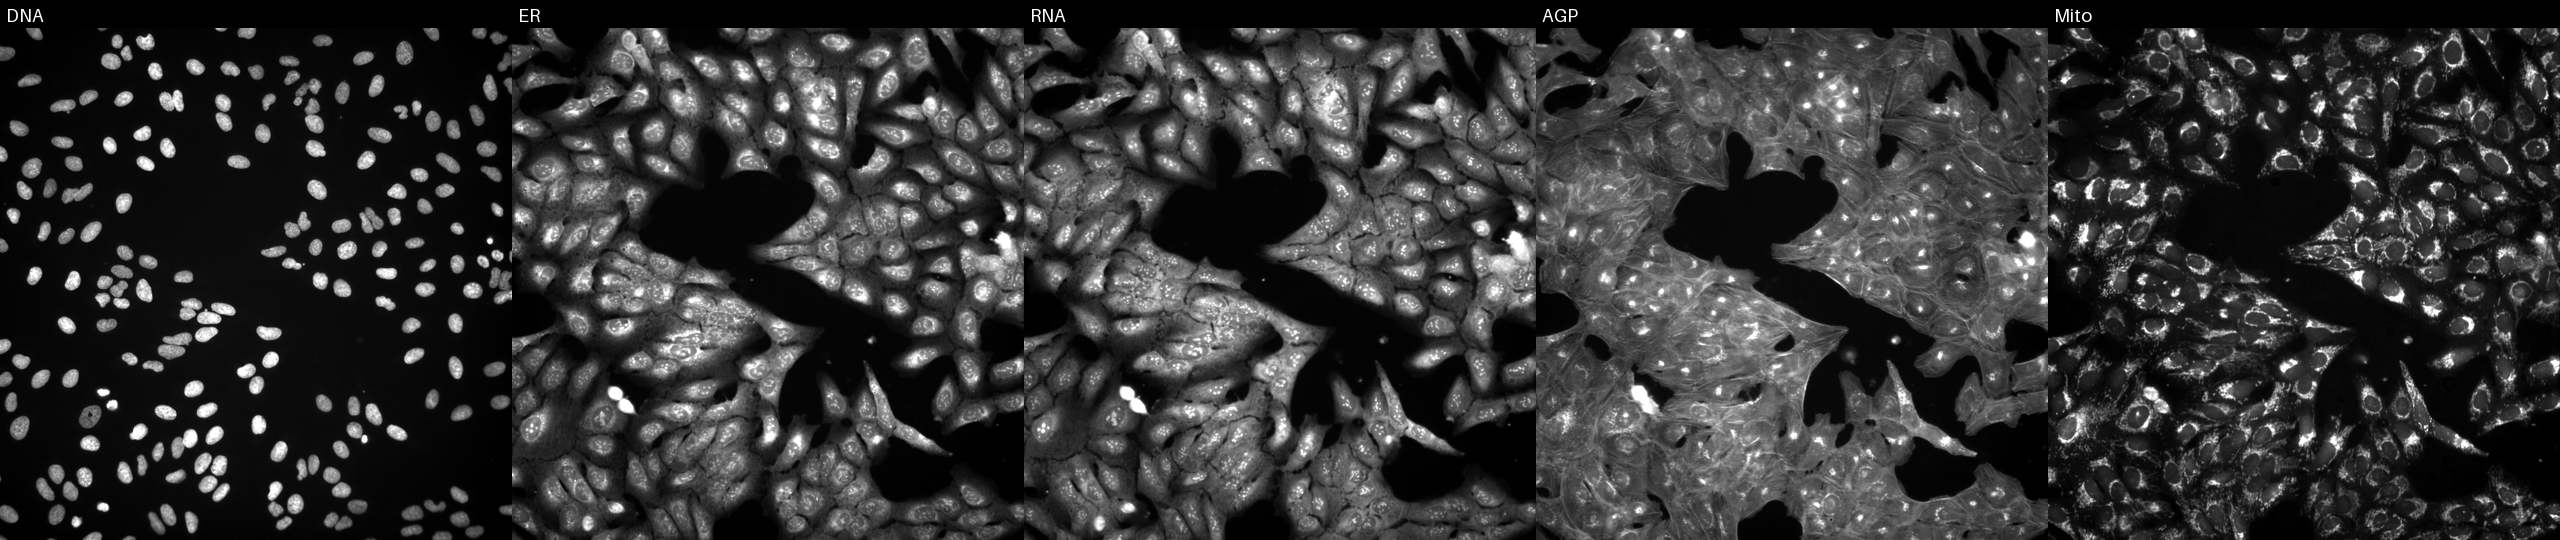
This image strip shows the five Cell Painting channels for a single field of U2OS cells untreated (empty-well control) (JUMP id JCP2022_999999). Panels show, left to right, DNA, ER, RNA, AGP, and Mito.